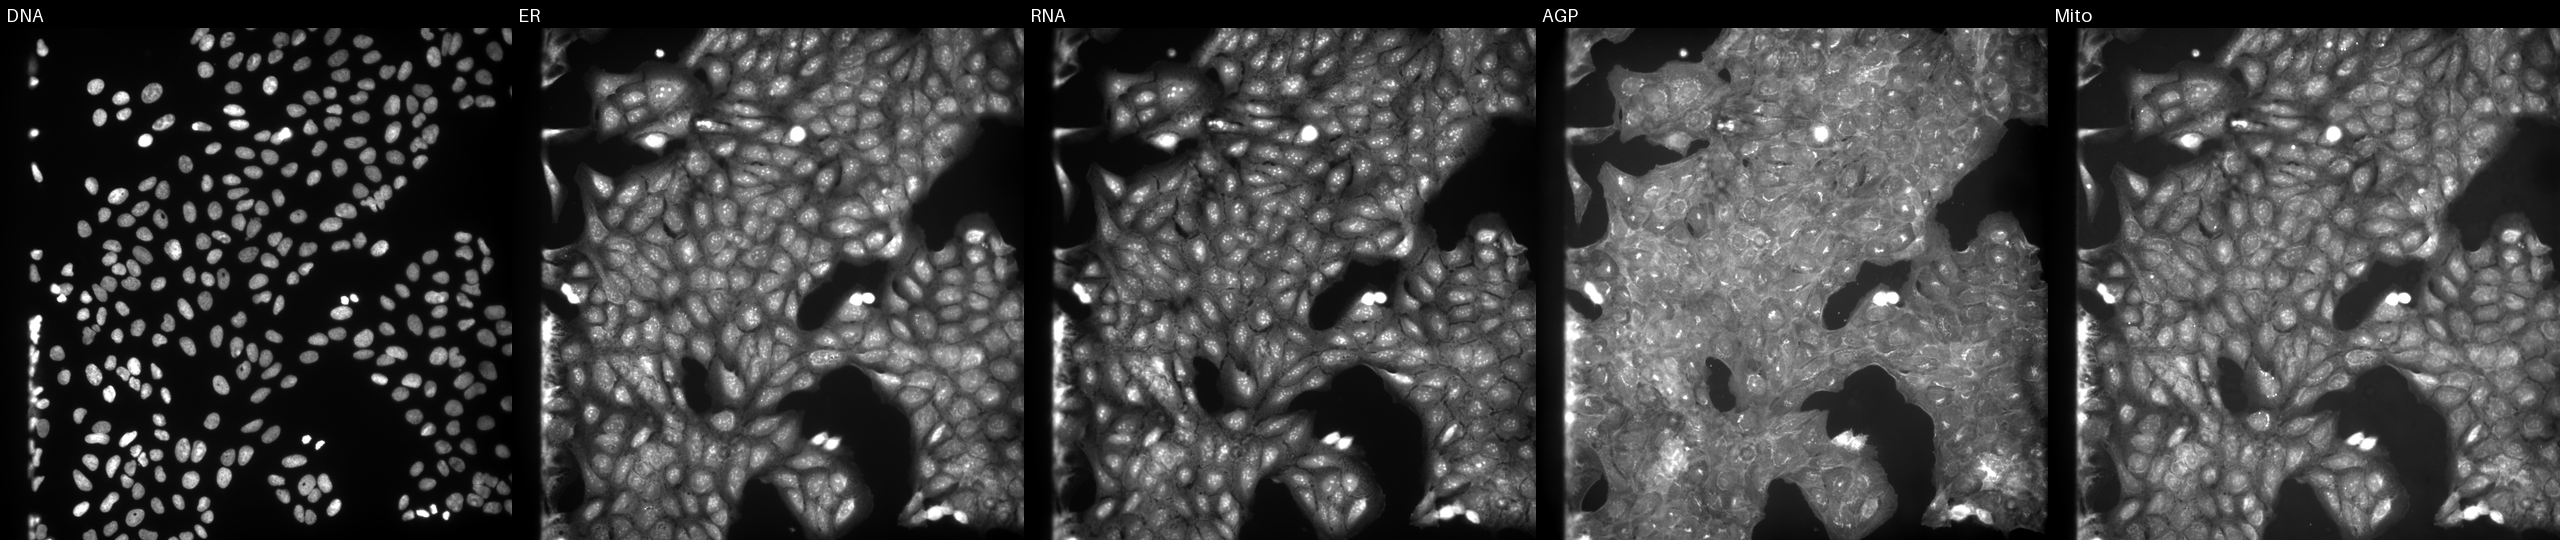
U2OS cells, Cell Painting assay, treated with a small-molecule compound (InChIKey KZCLSHSJZWDIOR-UHFFFAOYSA-N). The five panels, left to right, show Hoechst 33342, concanavalin A, SYTO 14, phalloidin and WGA, MitoTracker. Each panel is percentile-stretched 16-bit fluorescence. Source 9, plate GR00003382, well D12.